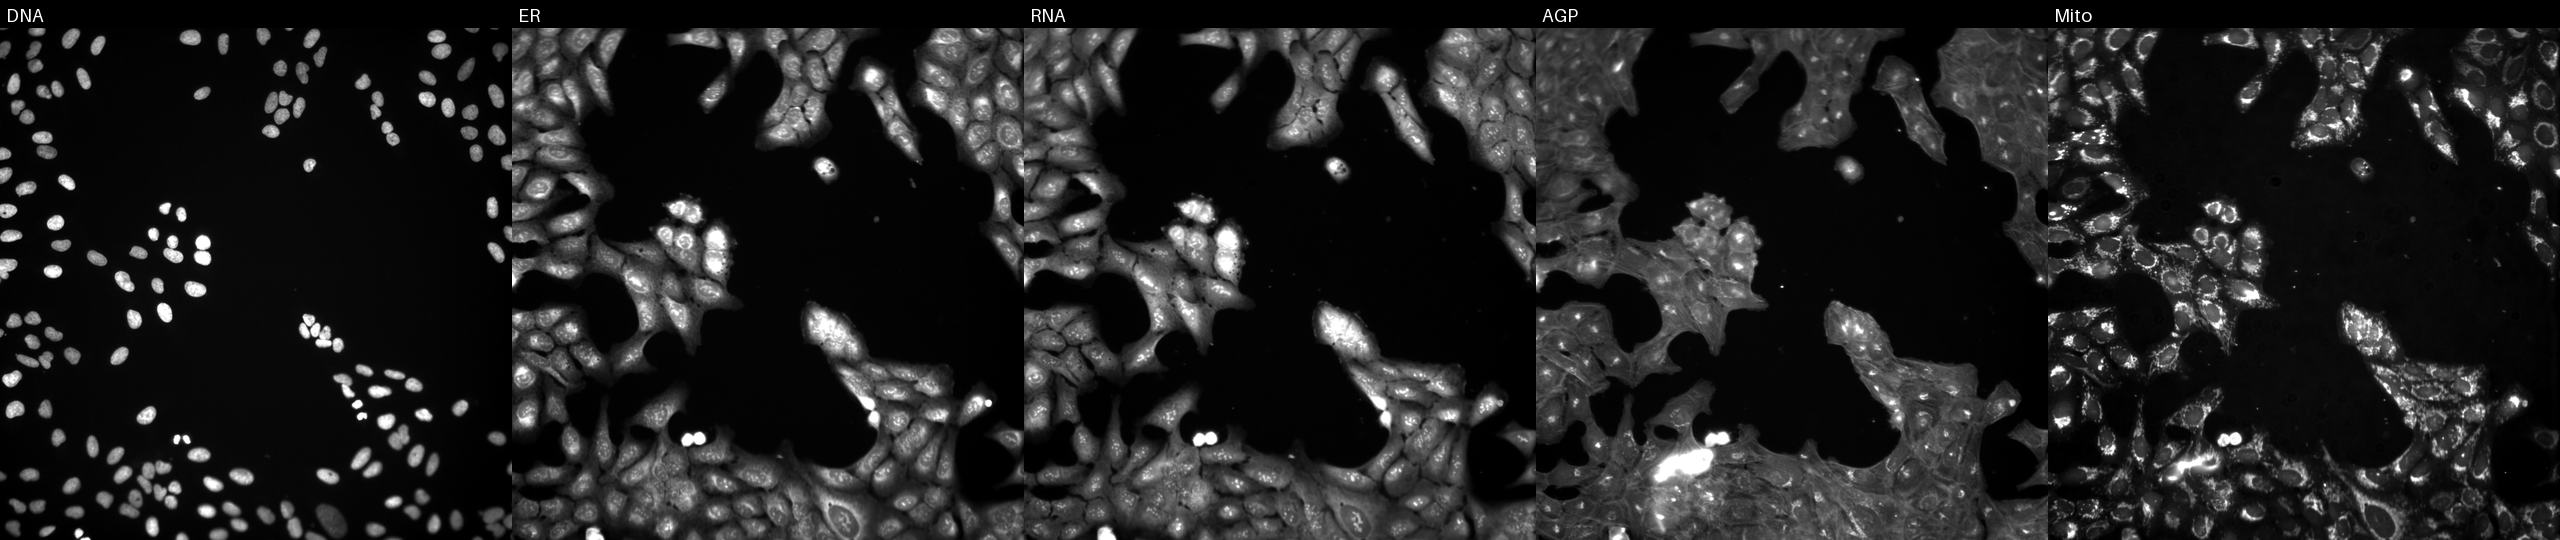
JUMP Cell Painting — COMPOUND plate. U2OS cells exposed to a small-molecule compound (InChIKey ZBIZYSIIJRBDSE-UHFFFAOYSA-N). From left to right: Hoechst 33342, concanavalin A, SYTO 14, phalloidin and WGA, MitoTracker. Source 3, plate BR5867a3, well P04.